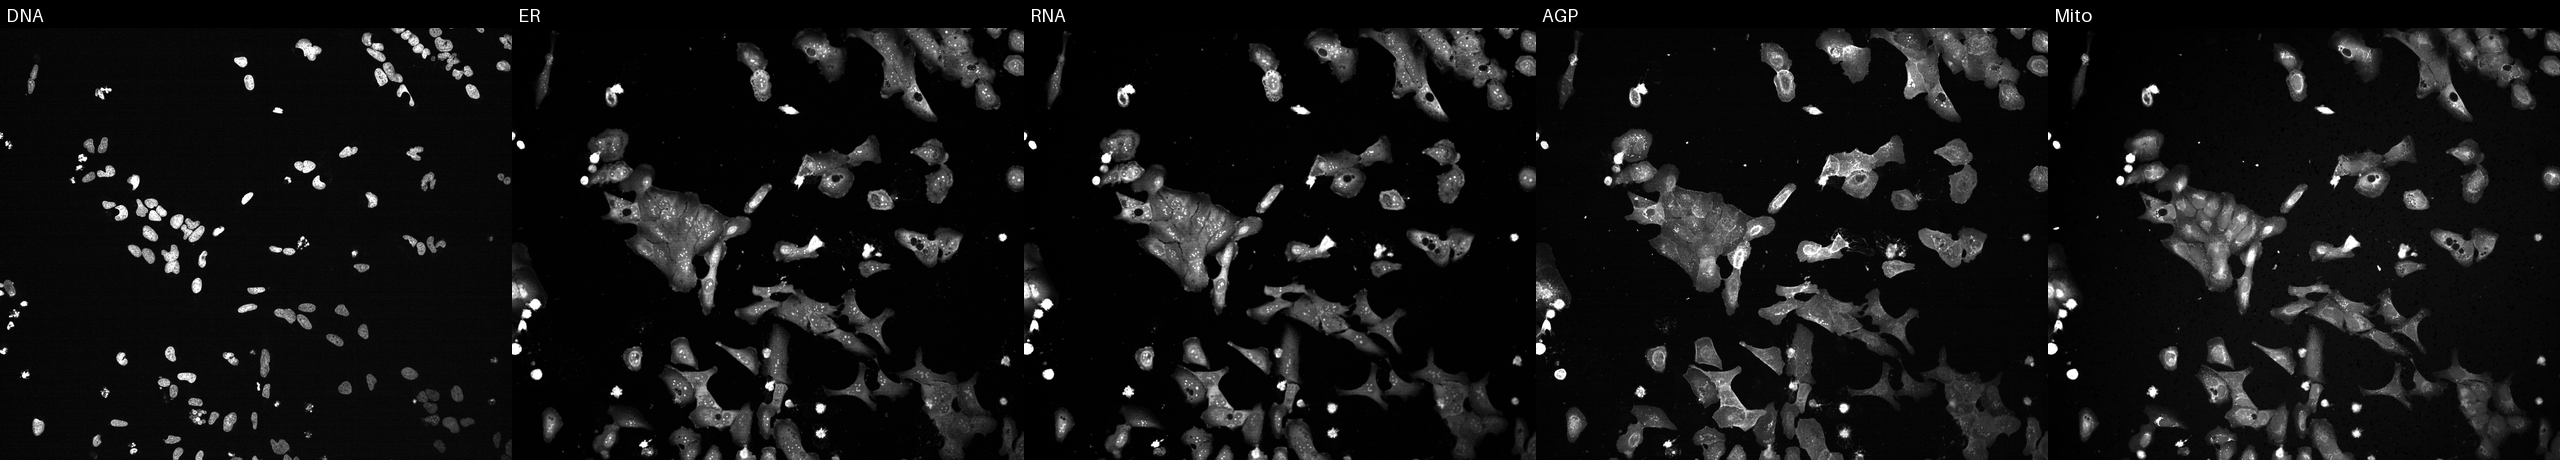
U2OS cells, Cell Painting assay, with XAB2 knocked out by CRISPR. Panels show, left to right, DNA (nuclei); ER (endoplasmic reticulum); RNA (nucleoli and cytoplasmic RNA); AGP (actin cytoskeleton, Golgi, and plasma membrane); Mito (mitochondria). Each panel is percentile-stretched 16-bit fluorescence. Source 13, plate CP-CC9-R1-02, well L19.